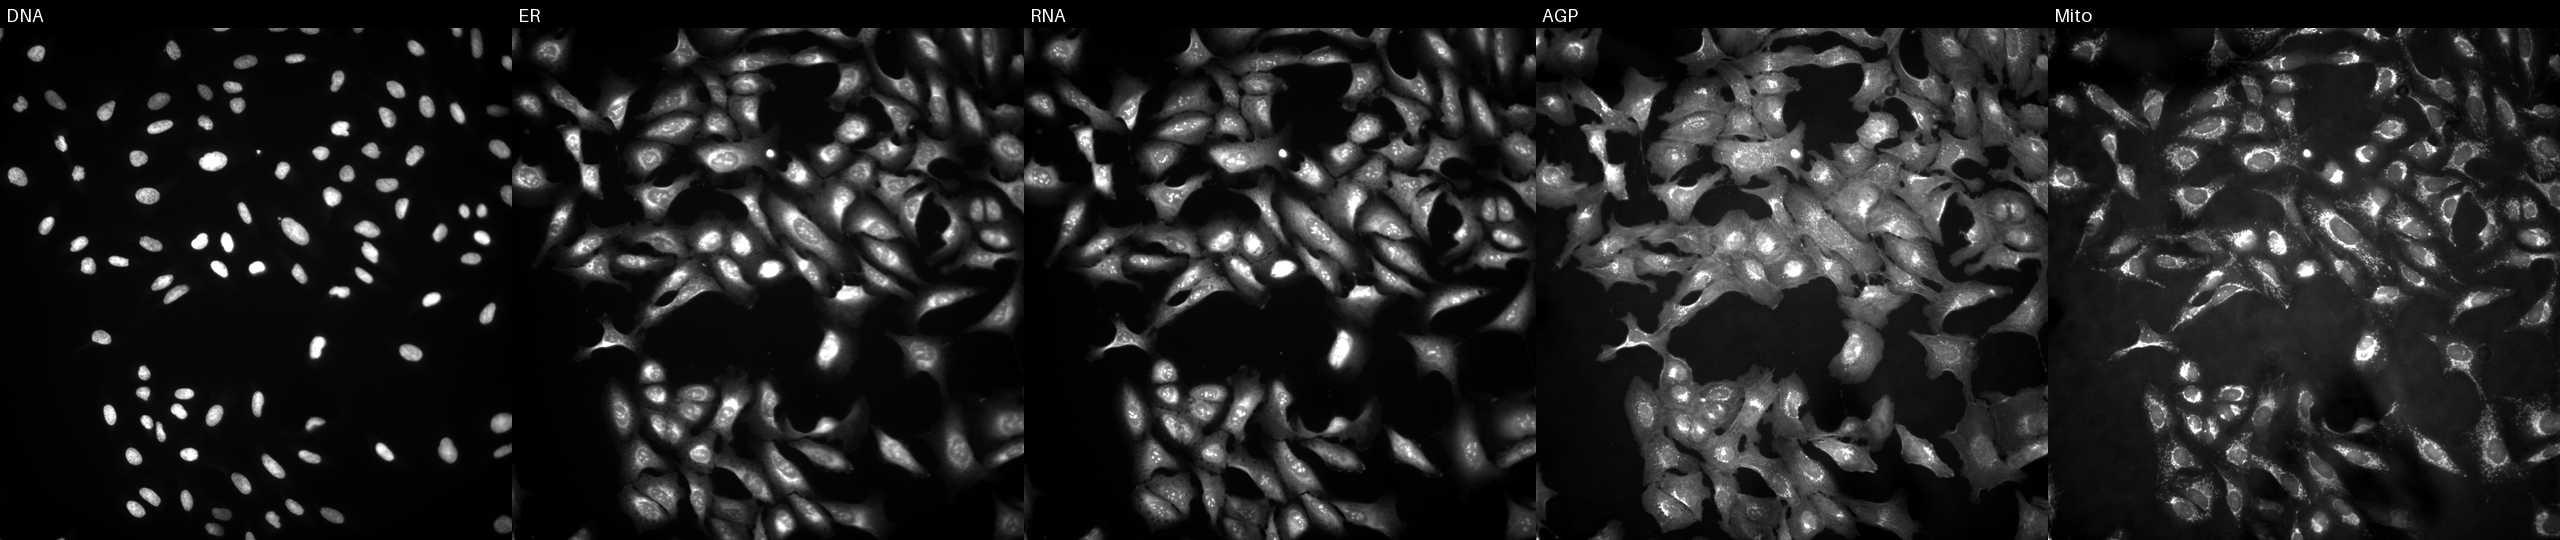
This image strip shows the five Cell Painting channels for a single field of U2OS cells overexpressing MOCOS via ORF transduction. Channels (left→right): Hoechst 33342, concanavalin A, SYTO 14, phalloidin and WGA, MitoTracker. Source 4, plate BR00121543, well M23.